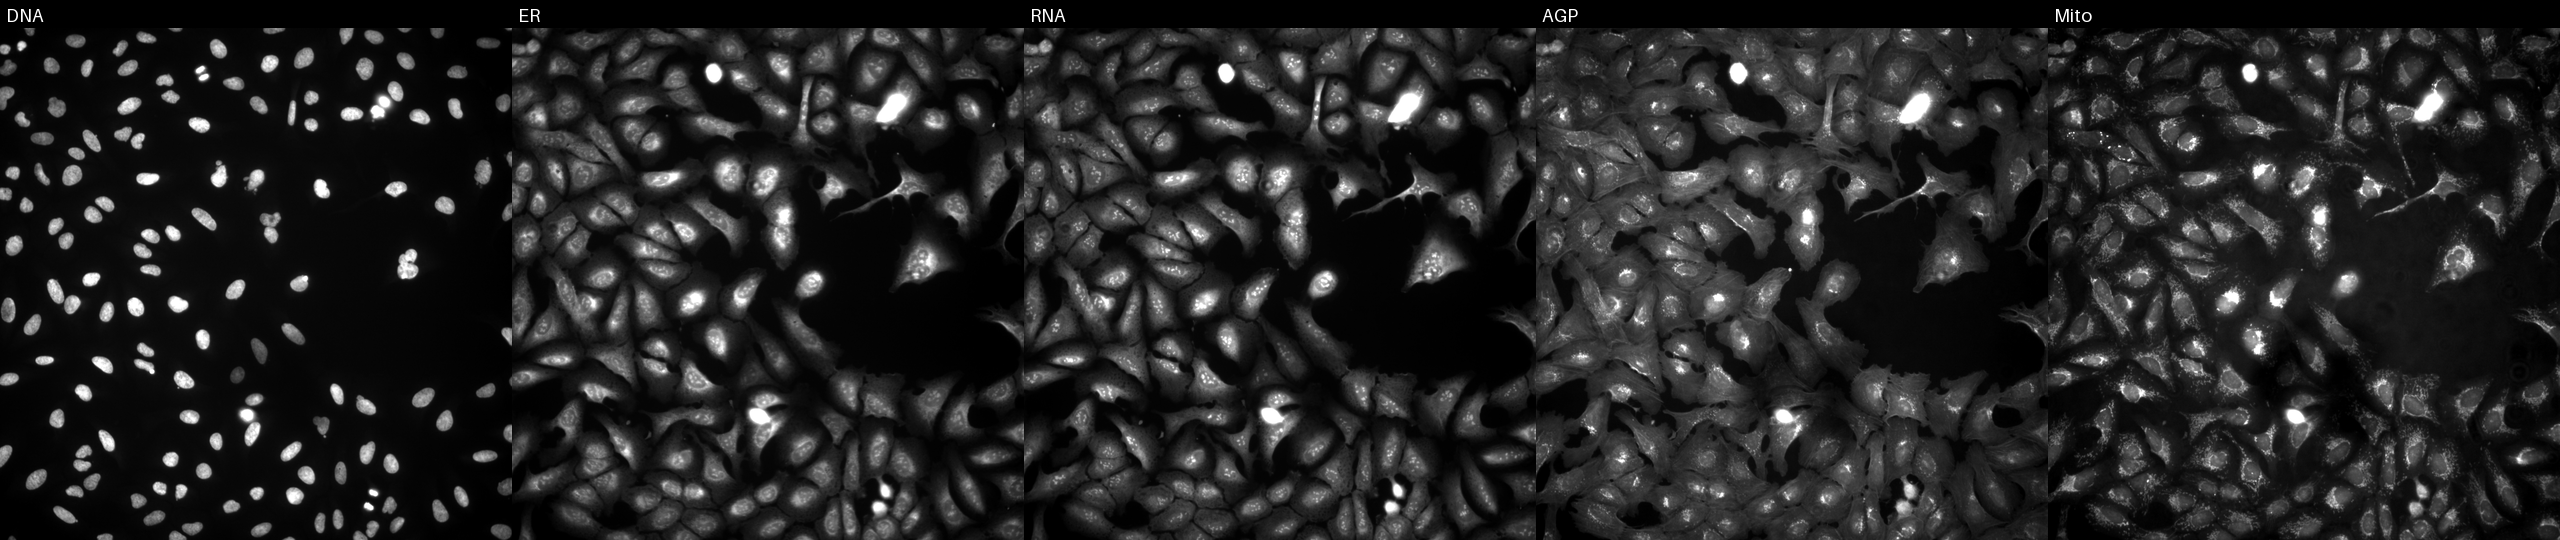
From left to right: DNA (nuclei); ER (endoplasmic reticulum); RNA (nucleoli and cytoplasmic RNA); AGP (actin cytoskeleton, Golgi, and plasma membrane); Mito (mitochondria). U2OS osteosarcoma cells with PROM2 overexpressed (ORF). Cell Painting assay, JUMP-CP dataset. Source 4, plate BR00124790, well A08.